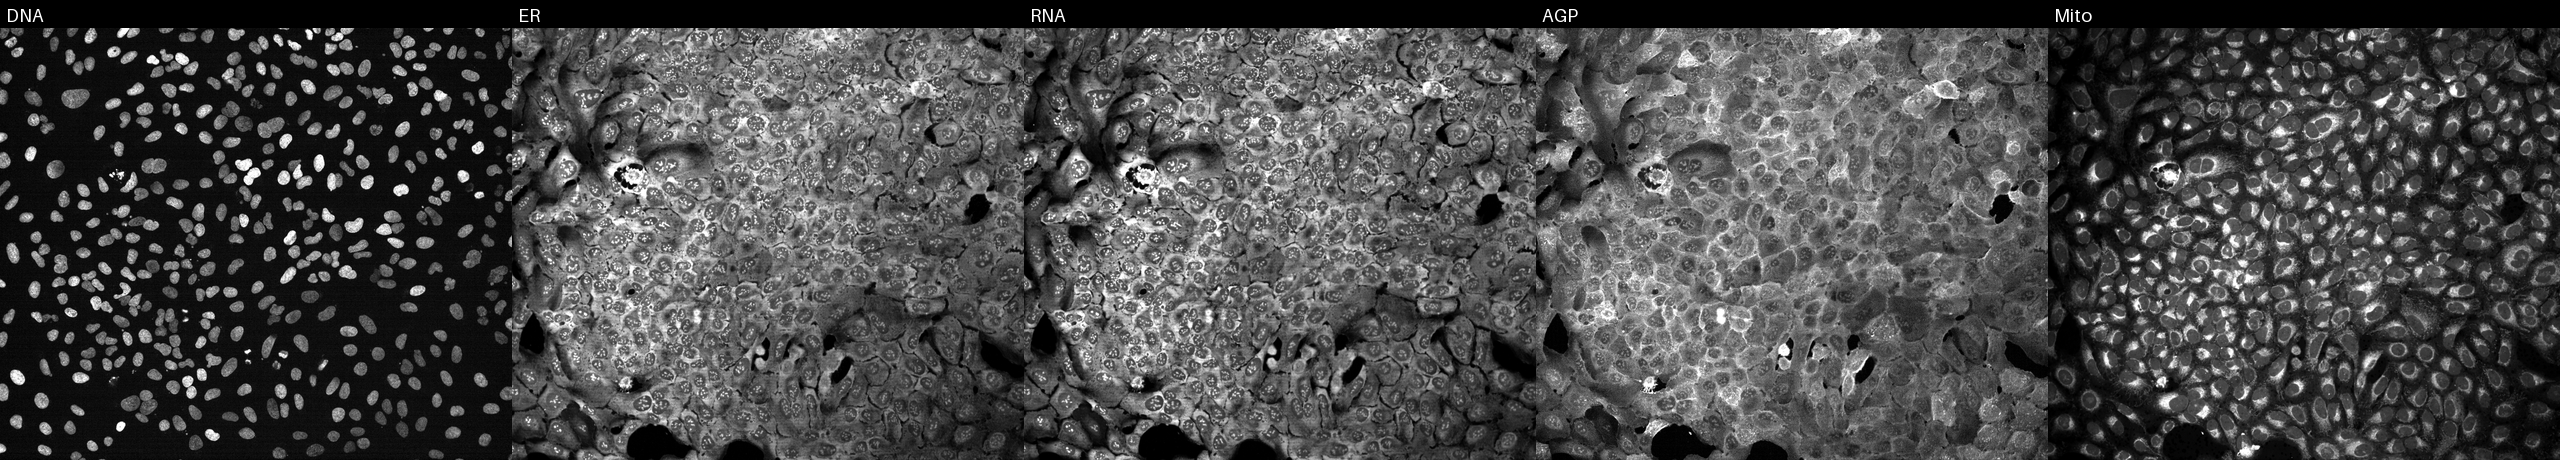
U2OS cells, Cell Painting assay, with ALDH1A1 knocked out by CRISPR (JUMP id JCP2022_800382). From left to right: DNA (nuclei); ER (endoplasmic reticulum); RNA (nucleoli and cytoplasmic RNA); AGP (actin cytoskeleton, Golgi, and plasma membrane); Mito (mitochondria). Each panel is percentile-stretched 16-bit fluorescence. Source 13, plate CP-CC9-R2-02, well D22.